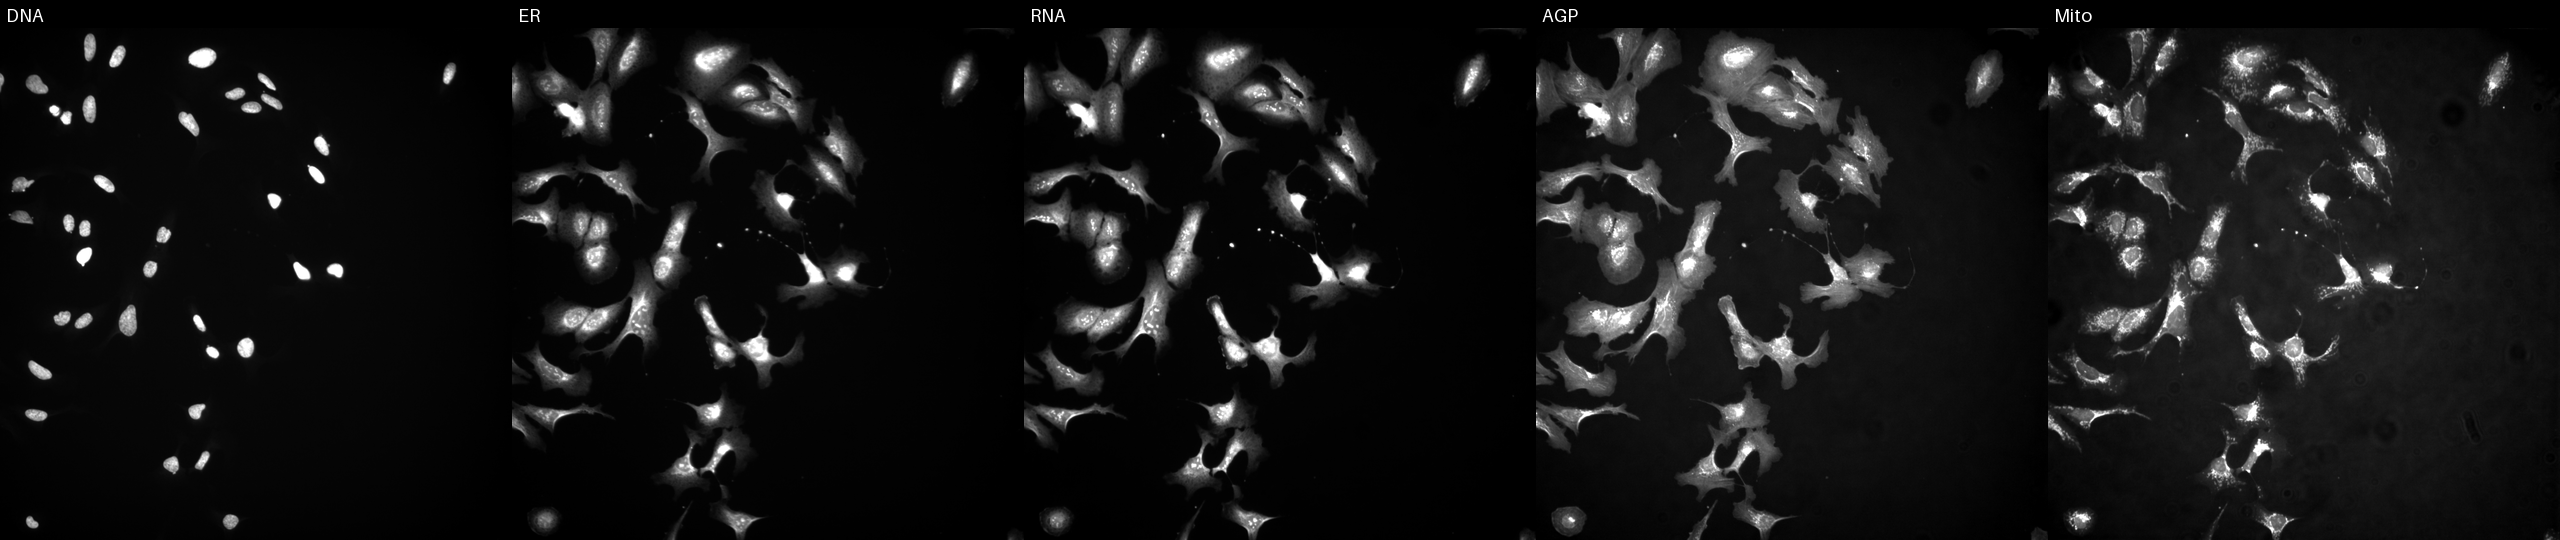
High-content fluorescence microscopy (Cell Painting). Cell line: U2OS. Perturbation: overexpressing TMC7 via ORF transduction. Panels show, left to right, Hoechst 33342, concanavalin A, SYTO 14, phalloidin and WGA, MitoTracker. Source 4, plate BR00124787, well M14.